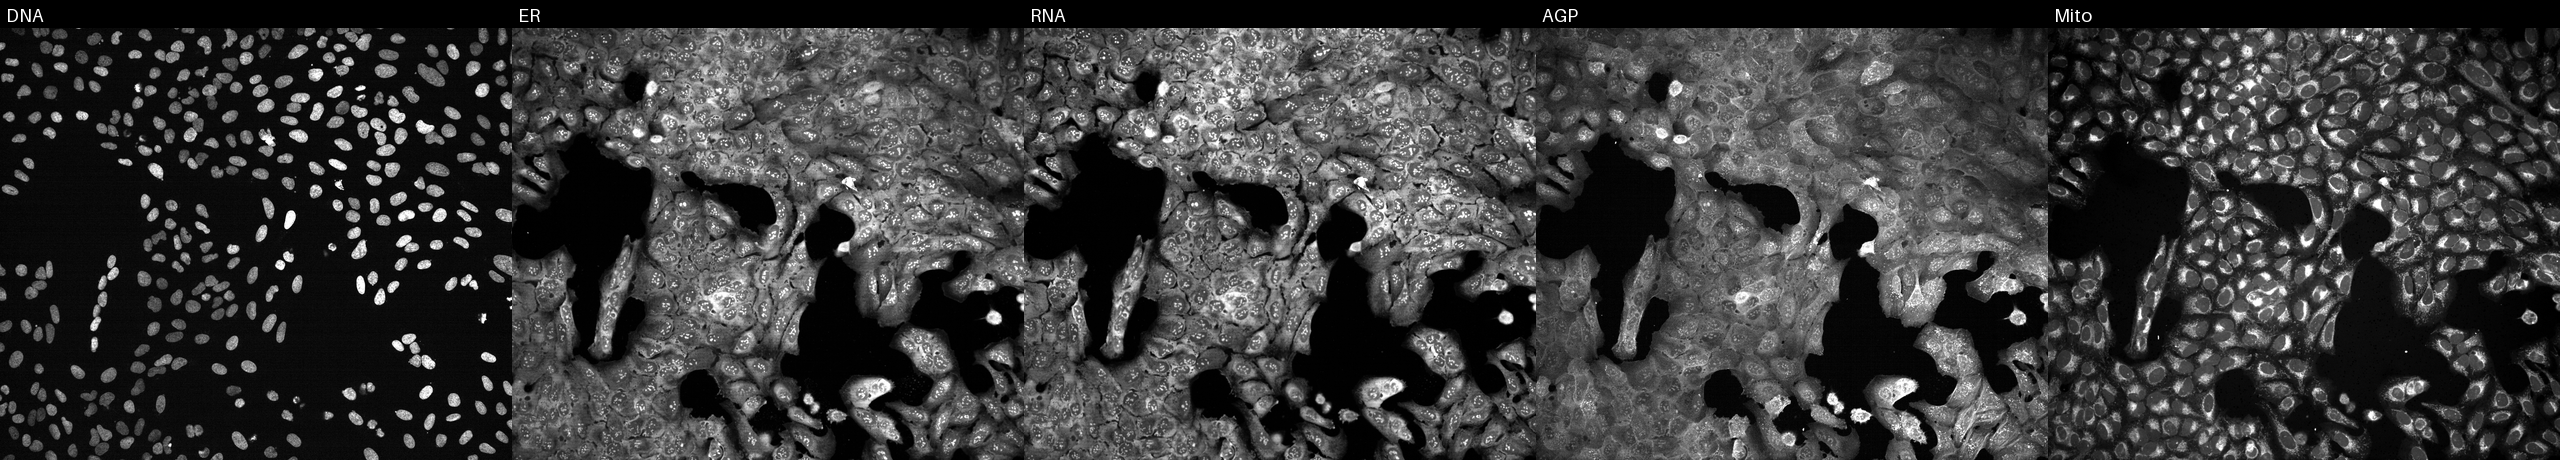
The five panels, left to right, show Hoechst 33342, concanavalin A, SYTO 14, phalloidin and WGA, MitoTracker. U2OS osteosarcoma cells following CRISPR knockout of TMPRSS11B (JUMP id JCP2022_807141). Cell Painting assay, JUMP-CP dataset. Source 13, plate CP-CC9-R4-04, well K06.